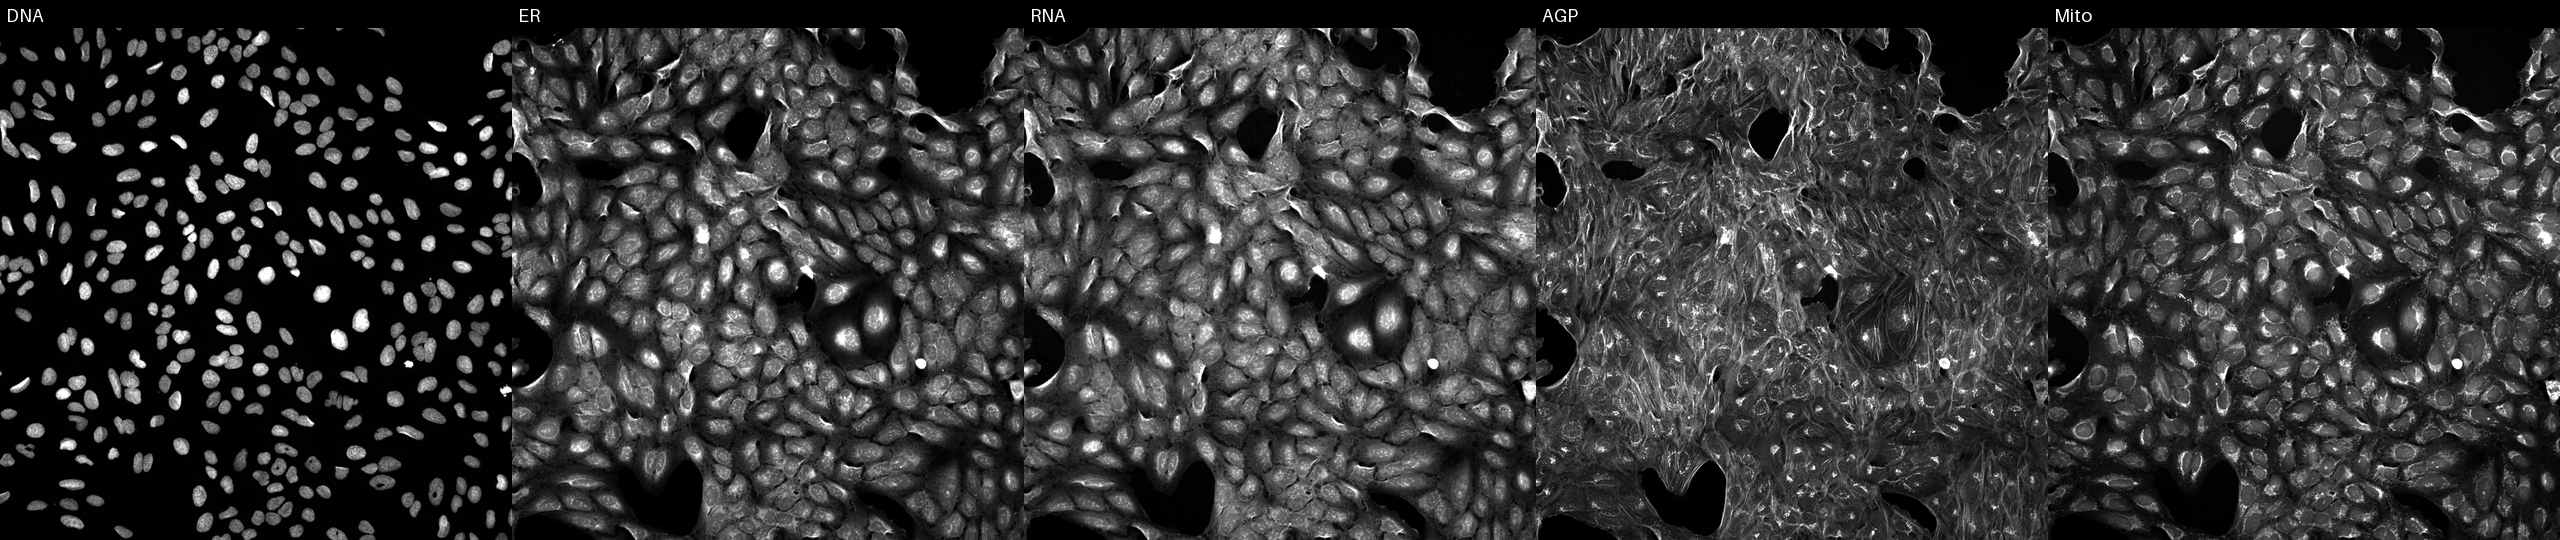
Panels show, left to right, Hoechst 33342, concanavalin A, SYTO 14, phalloidin and WGA, MitoTracker. U2OS osteosarcoma cells treated with a small-molecule compound (InChIKey QHKYPYXTTXKZST-UHFFFAOYSA-N) [SMILES: Oc1ccc(-c2nc(-c3ccc(F)cc3)c(-c3ccncc3)[nH]2)cc1] (JUMP id JCP2022_073458). Cell Painting assay, JUMP-CP dataset.